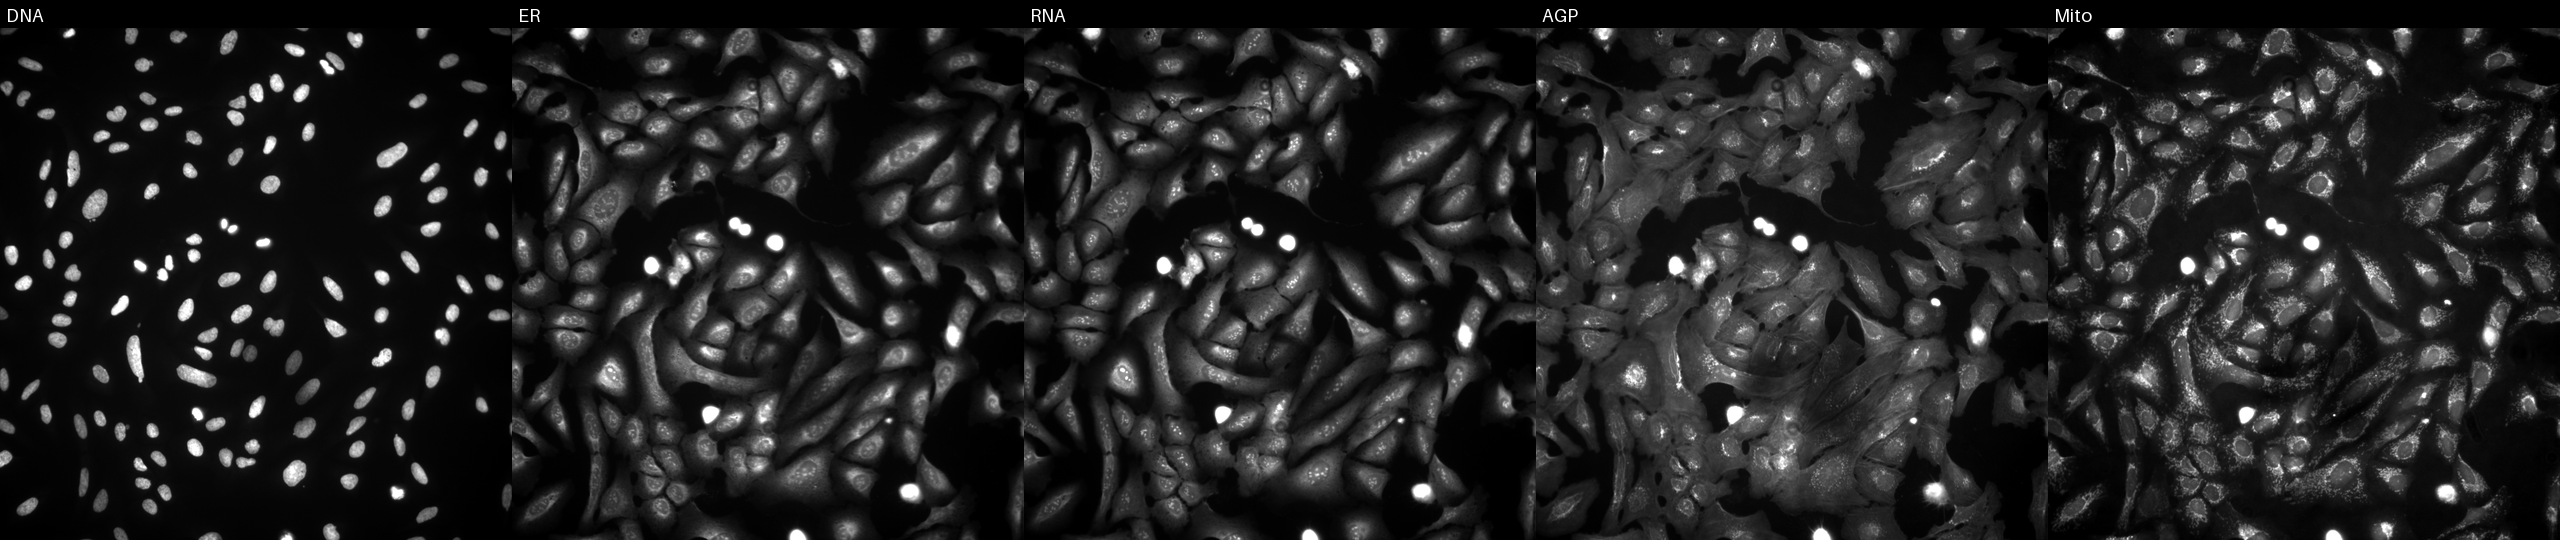
The five panels, left to right, show Hoechst 33342, concanavalin A, SYTO 14, phalloidin and WGA, MitoTracker. U2OS osteosarcoma cells overexpressing CLDN7 via ORF transduction (JUMP id JCP2022_900329). Cell Painting assay, JUMP-CP dataset.